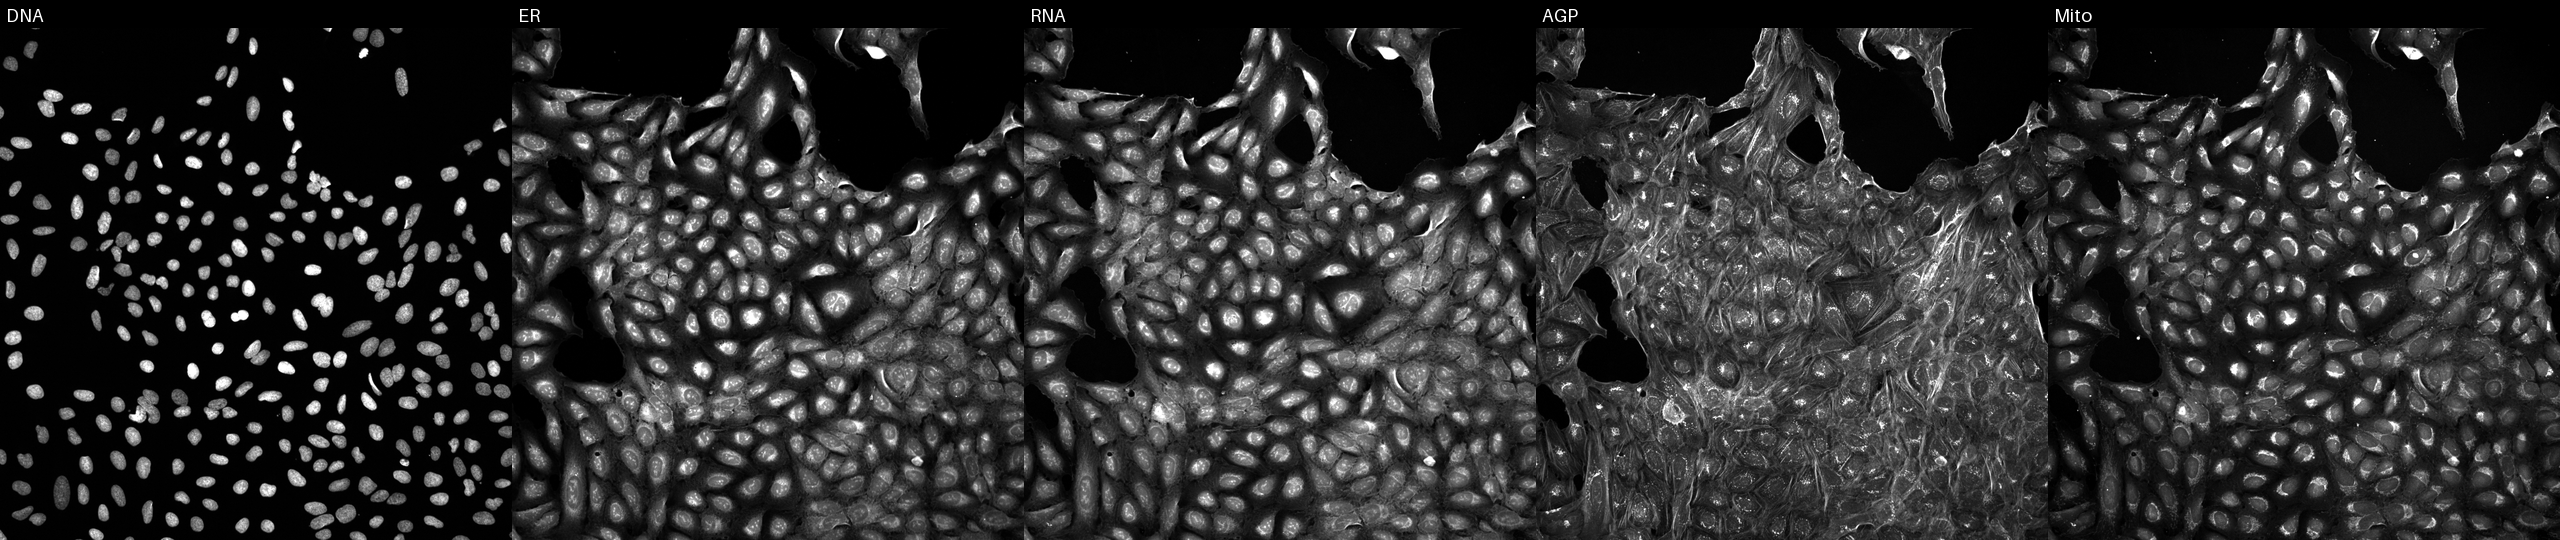
High-content fluorescence microscopy (Cell Painting). Cell line: U2OS. Perturbation: exposed to a small-molecule compound (InChIKey KQGOTXSEBLUCAM-UHFFFAOYSA-N) (JUMP id JCP2022_046311). Channels (left→right): DNA, ER, RNA, AGP, and Mito.